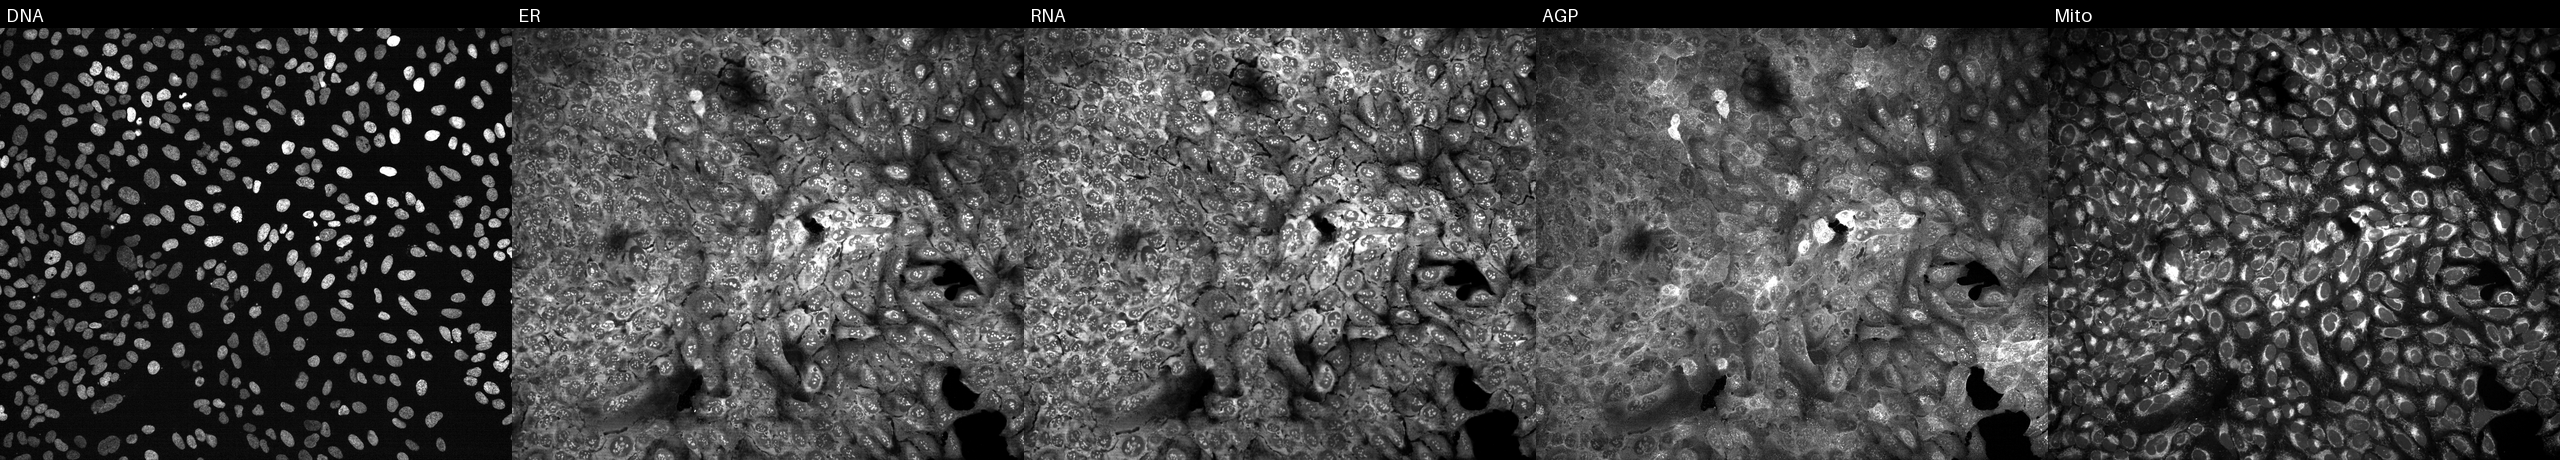
JUMP Cell Painting — CRISPR plate. U2OS cells following CRISPR knockout of SLC16A4. Panels show, left to right, DNA, ER, RNA, AGP, and Mito.